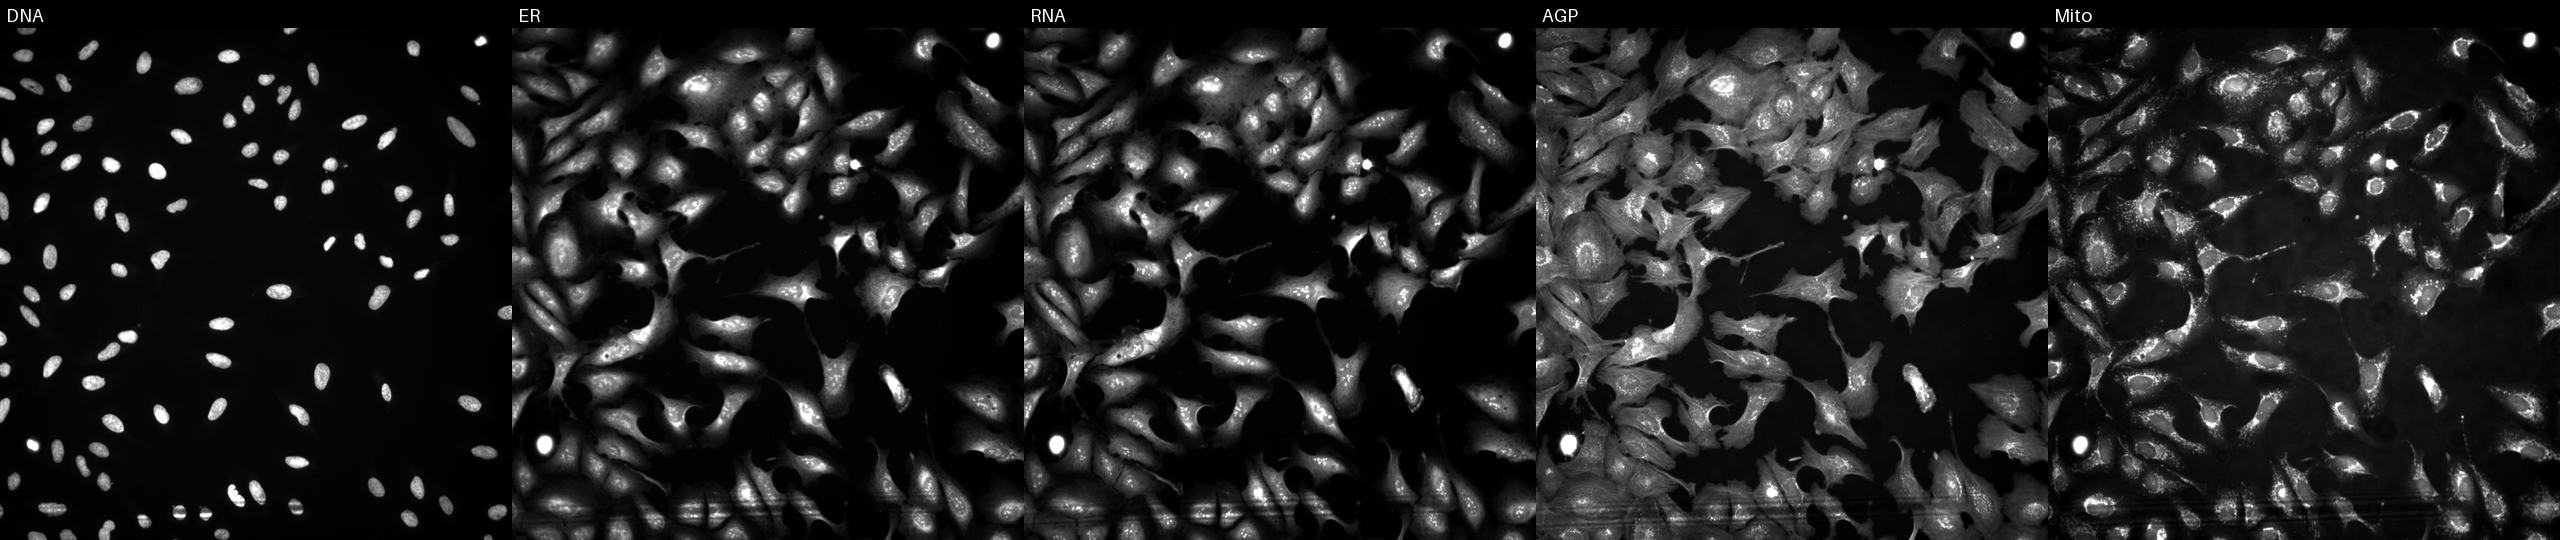
From left to right: DNA, ER, RNA, AGP, and Mito. U2OS osteosarcoma cells transduced with an ORF construct for ITPK1 (JUMP id JCP2022_900832). Cell Painting assay, JUMP-CP dataset.